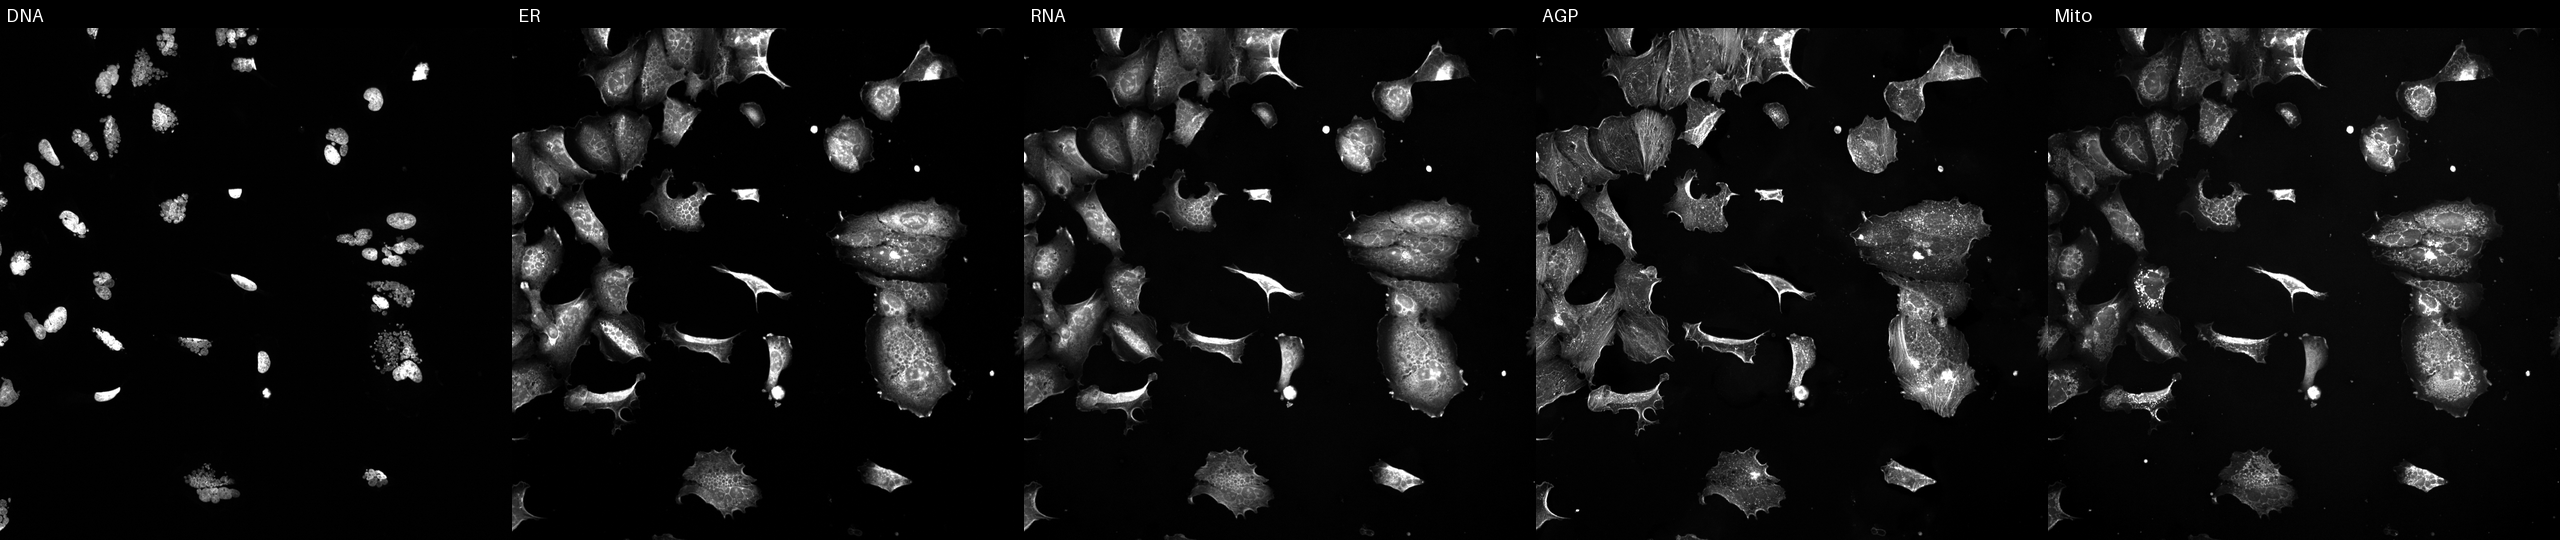
Five-channel Cell Painting image of U2OS cells perturbed with a small-molecule compound (InChIKey RAOCRURYZCVHMG-UHFFFAOYSA-N) (JUMP id JCP2022_077096). Panels show, left to right, Hoechst 33342, concanavalin A, SYTO 14, phalloidin and WGA, MitoTracker.